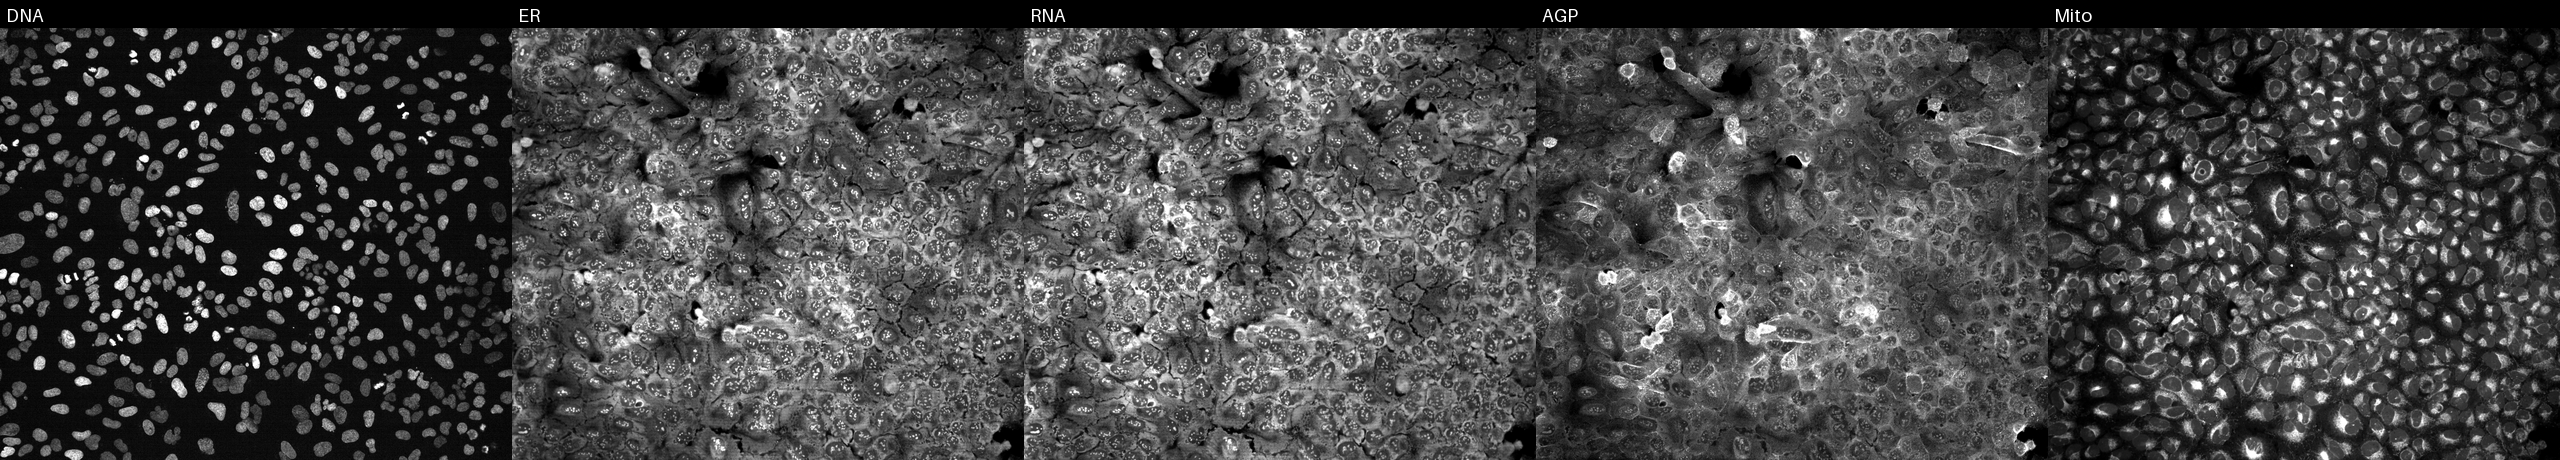
This image strip shows the five Cell Painting channels for a single field of U2OS cells following CRISPR knockout of GPD1 (JUMP id JCP2022_802796). Channels (left→right): DNA, ER, RNA, AGP, and Mito.